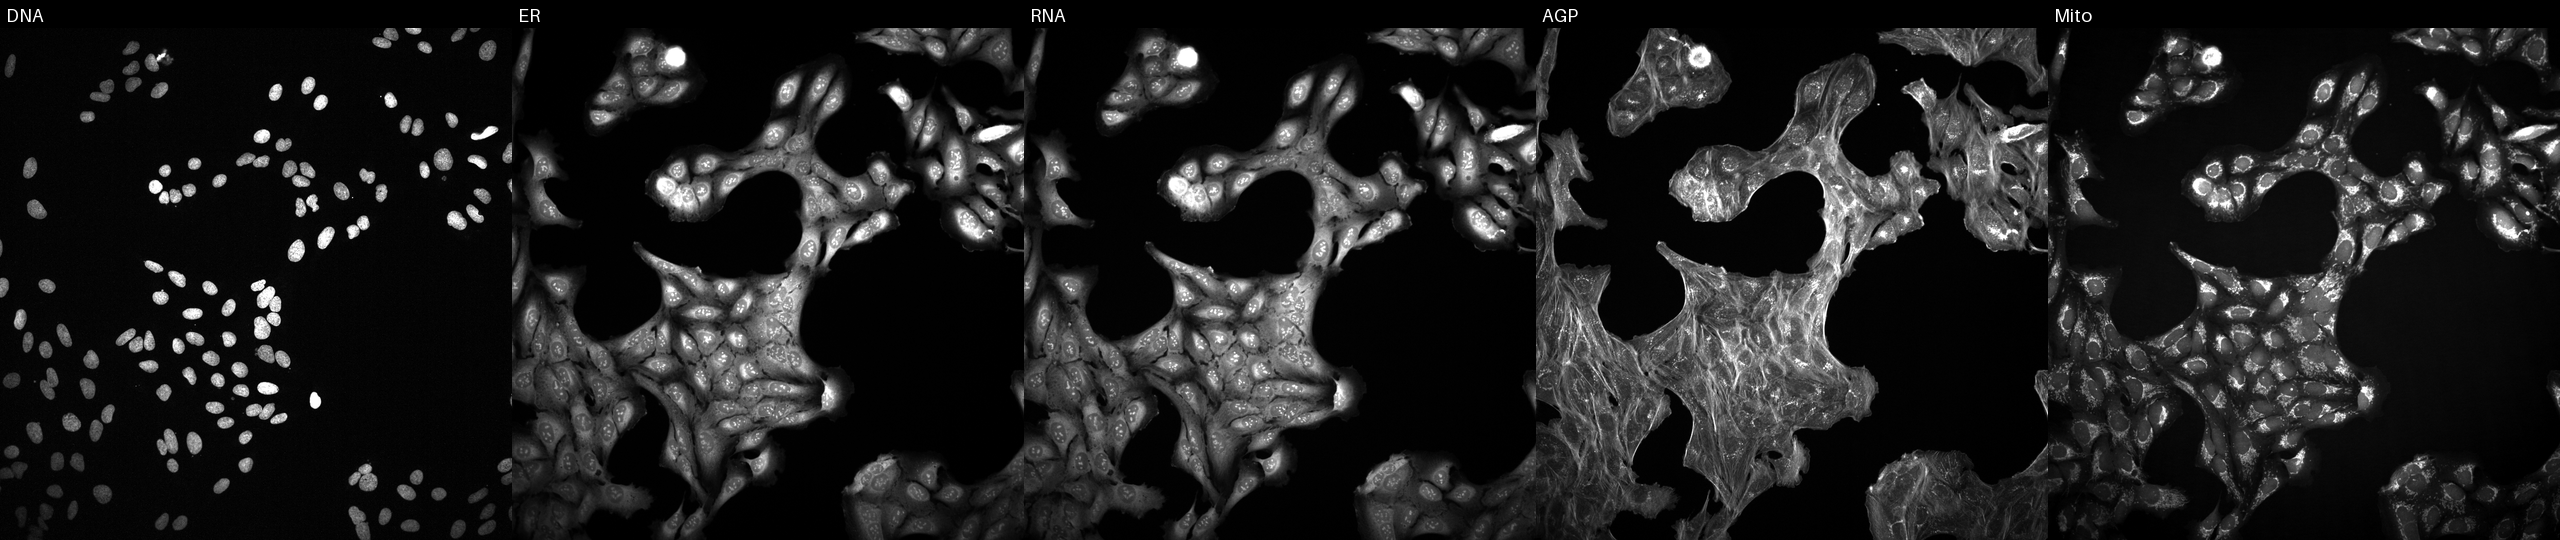
Channels (left→right): DNA (nuclei); ER (endoplasmic reticulum); RNA (nucleoli and cytoplasmic RNA); AGP (actin cytoskeleton, Golgi, and plasma membrane); Mito (mitochondria). U2OS osteosarcoma cells treated with a small-molecule compound (InChIKey JUUFBMODXQKSTD-UHFFFAOYSA-N). Cell Painting assay, JUMP-CP dataset.